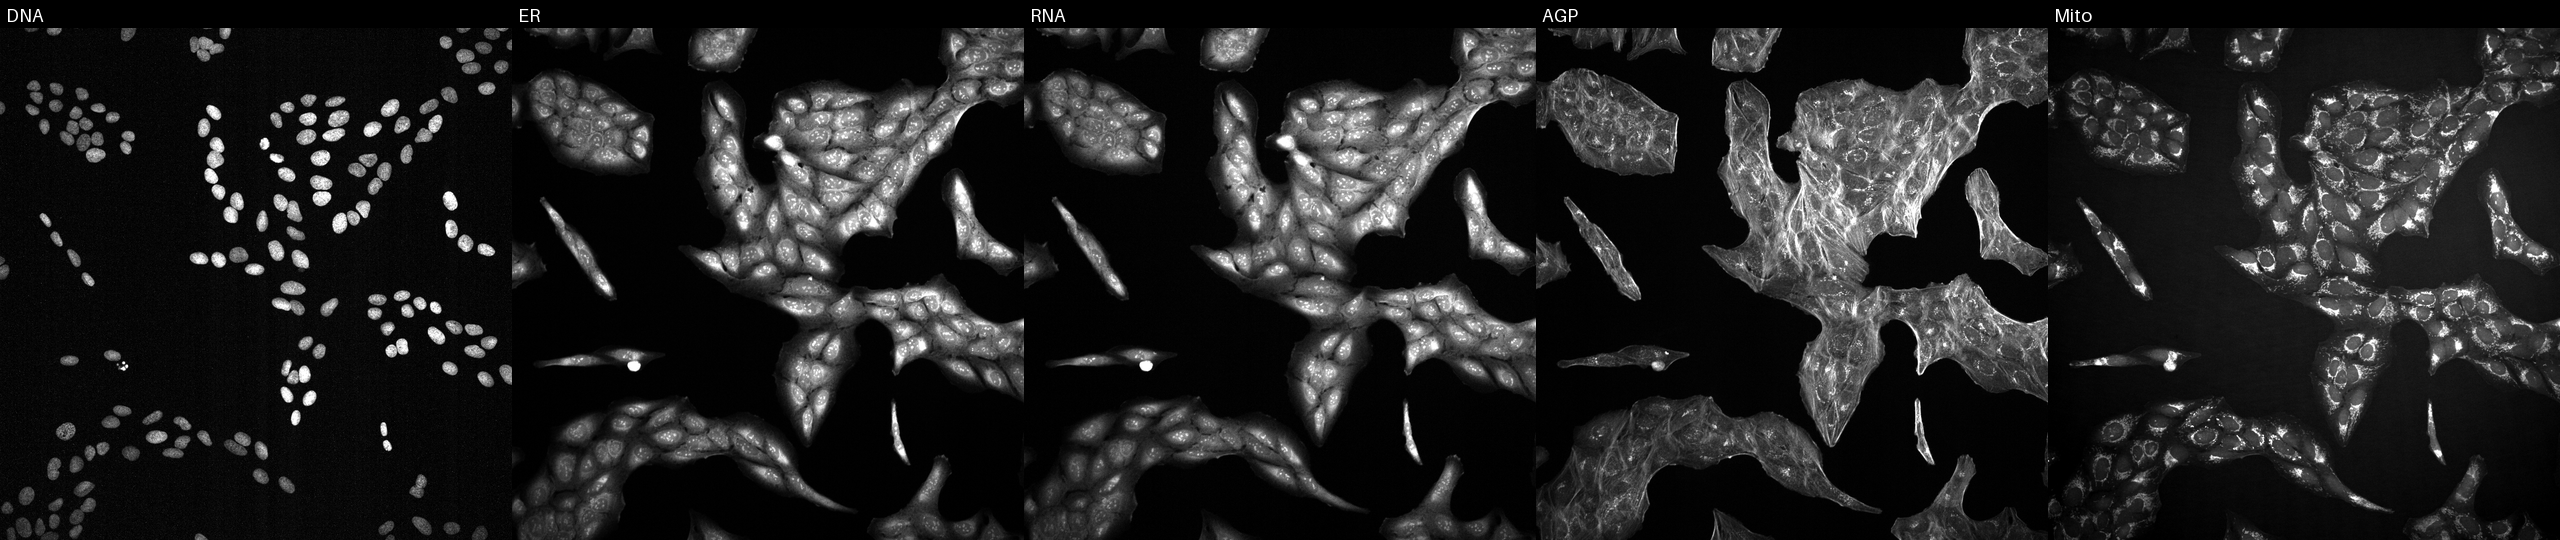
JUMP Cell Painting — TARGET2 plate. U2OS cells treated with a small-molecule compound (InChIKey MENNDDDTIIZDDN-UHFFFAOYSA-N) (JUMP id JCP2022_053626). From left to right: DNA (nuclei); ER (endoplasmic reticulum); RNA (nucleoli and cytoplasmic RNA); AGP (actin cytoskeleton, Golgi, and plasma membrane); Mito (mitochondria).